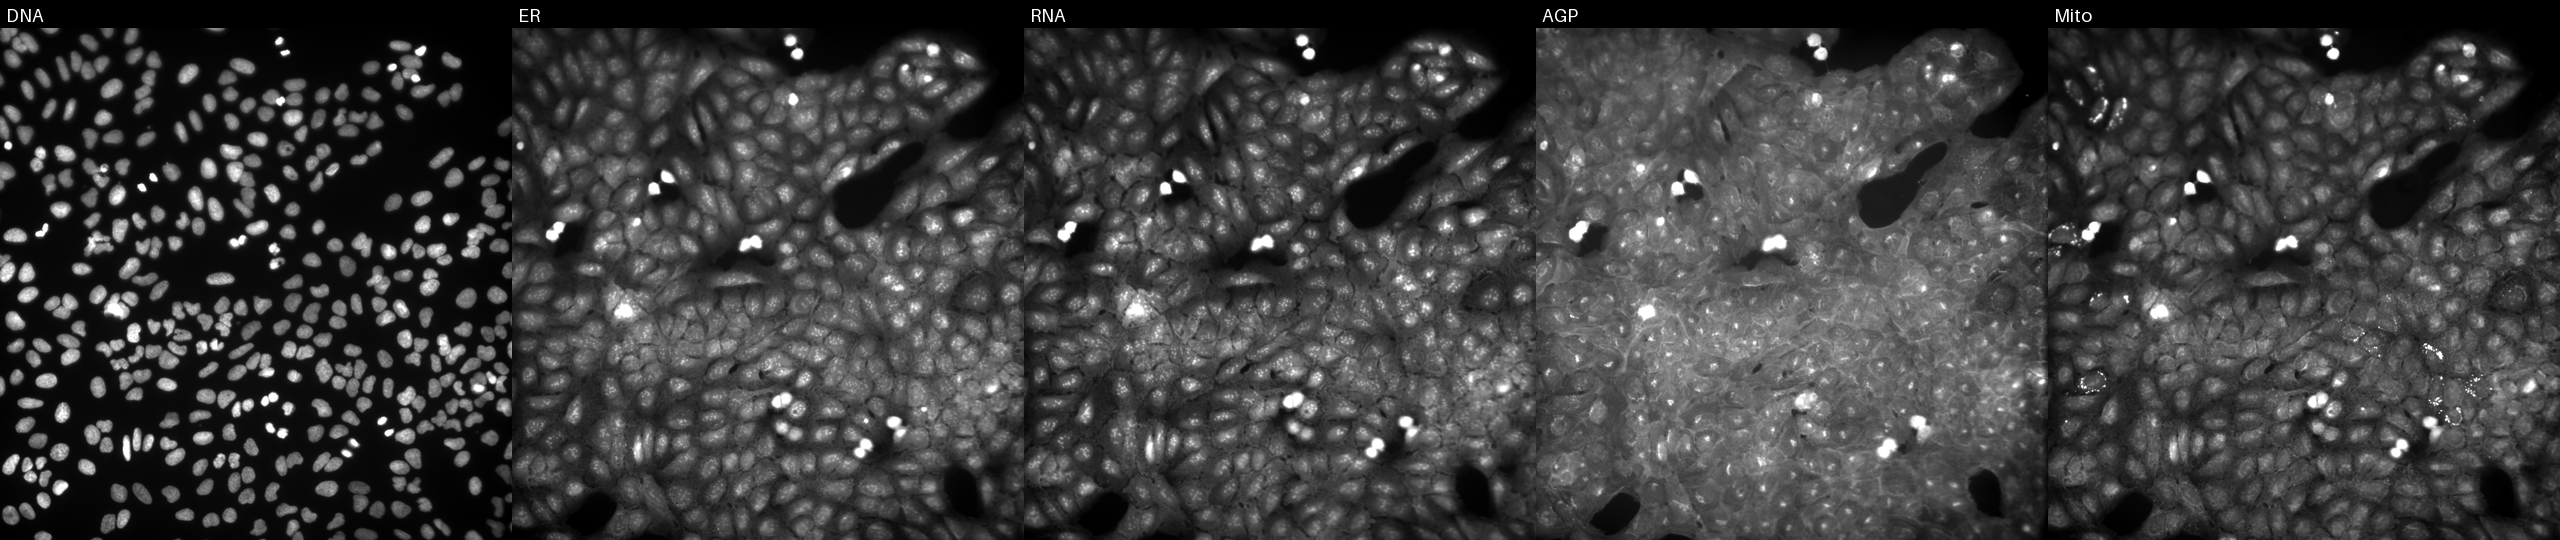
Five-channel Cell Painting image of U2OS cells perturbed with a small-molecule compound (InChIKey VUTDROZWHNDTQU-UHFFFAOYSA-N). From left to right: Hoechst 33342, concanavalin A, SYTO 14, phalloidin and WGA, MitoTracker.